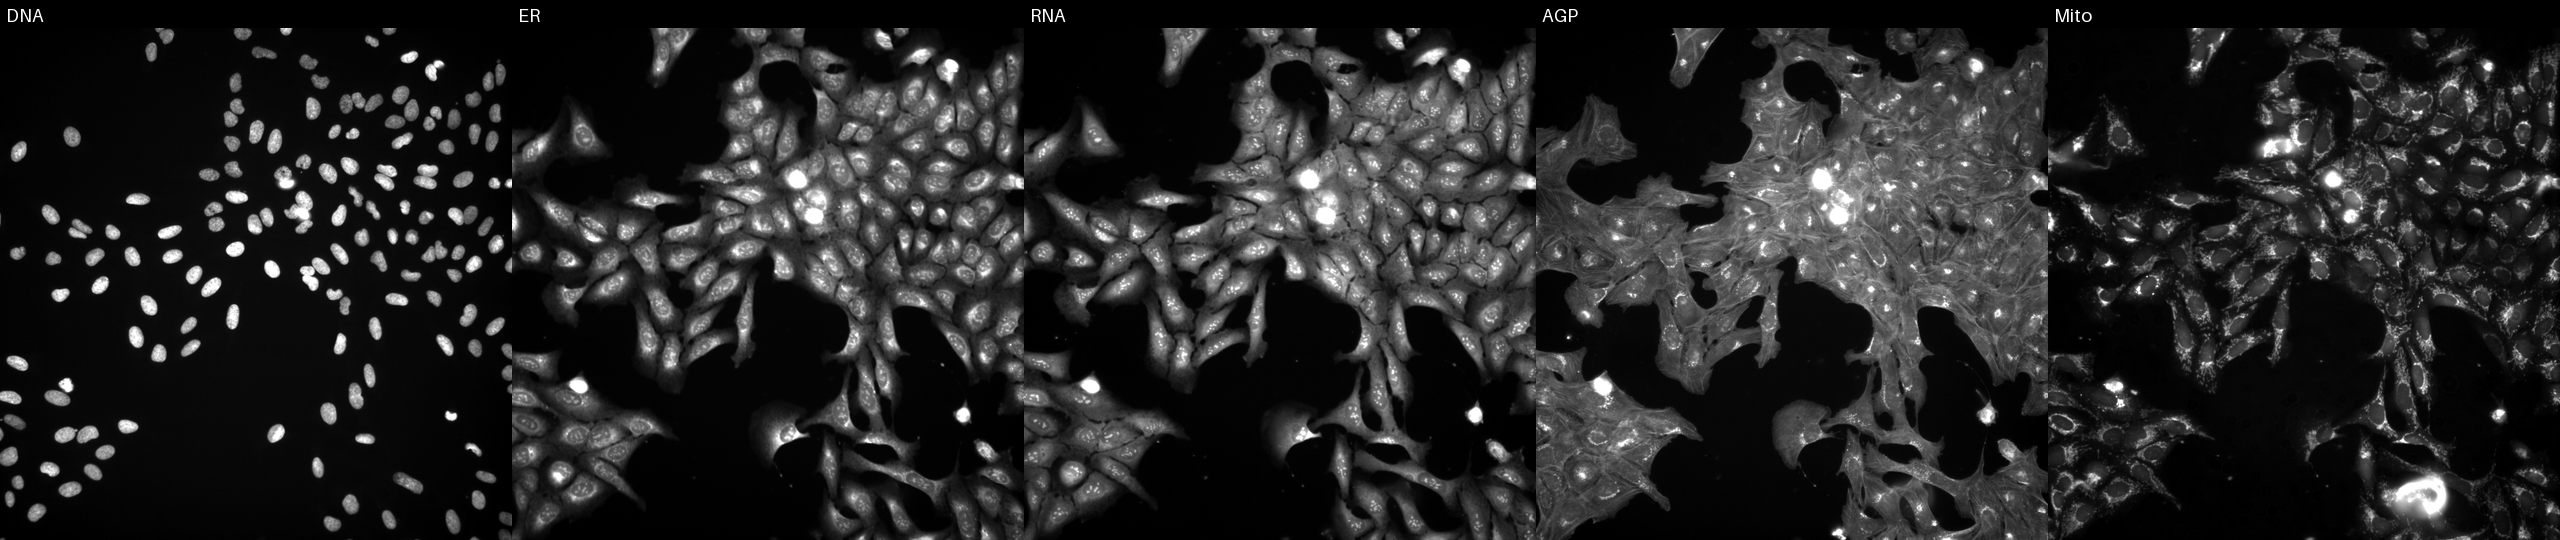
Channels (left→right): Hoechst 33342, concanavalin A, SYTO 14, phalloidin and WGA, MitoTracker. U2OS osteosarcoma cells perturbed with a small-molecule compound (InChIKey BUBDWBMVMWMBJV-UHFFFAOYSA-N) (JUMP id JCP2022_008670). Cell Painting assay, JUMP-CP dataset. Source 3, plate BR5867b3, well B19.